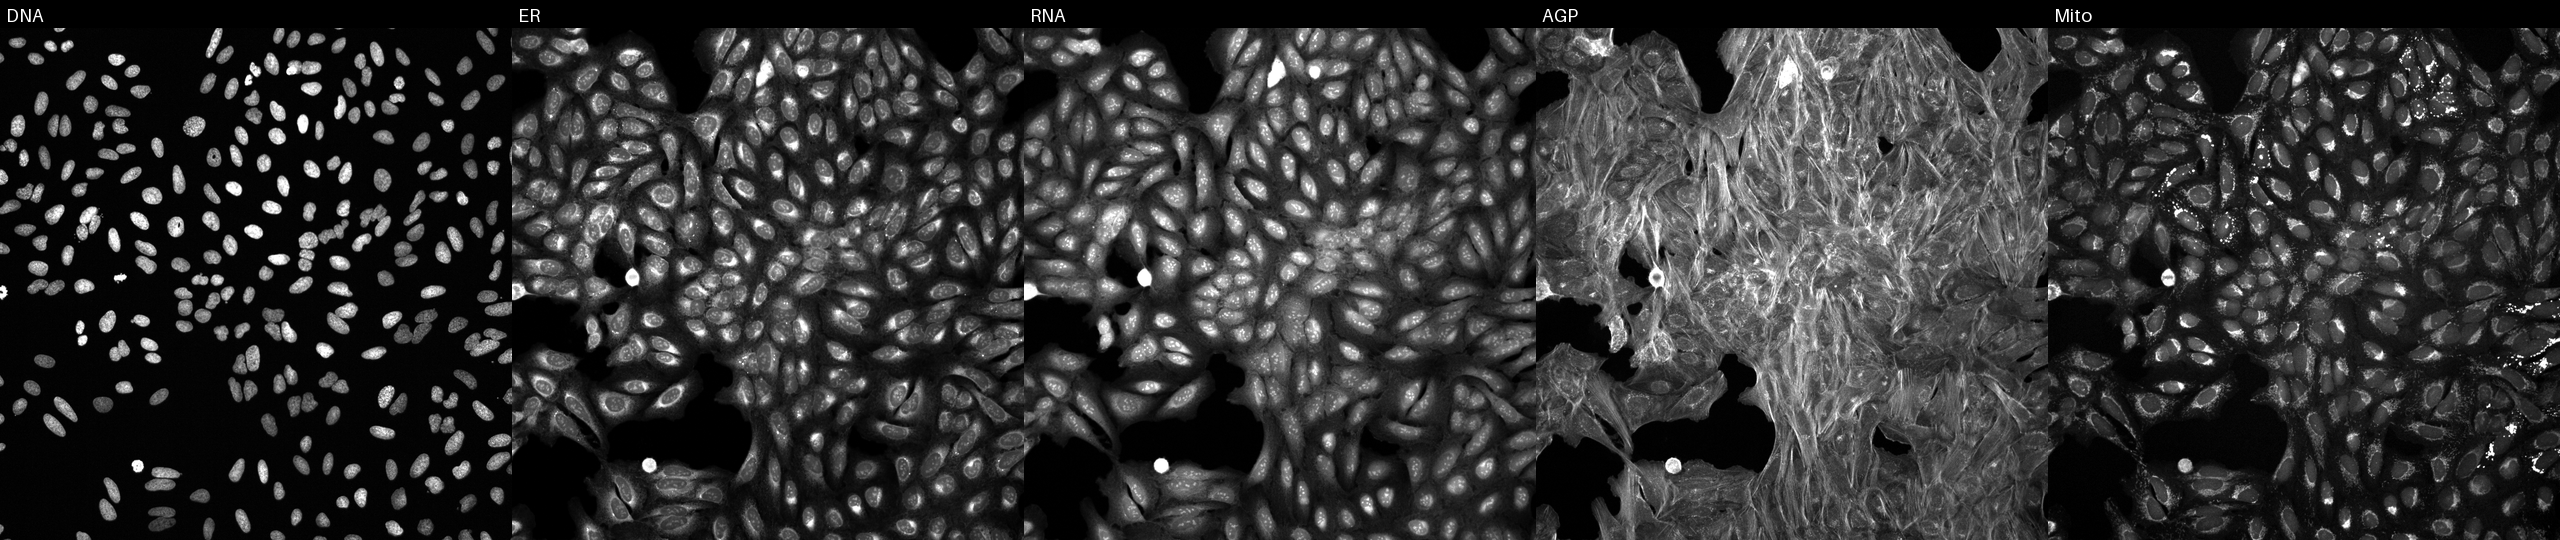
U2OS cells, Cell Painting assay, treated with a small-molecule compound (InChIKey ZCLCQYDWLZJCKI-UHFFFAOYSA-N) (JUMP id JCP2022_112459). Channels (left→right): DNA (nuclei); ER (endoplasmic reticulum); RNA (nucleoli and cytoplasmic RNA); AGP (actin cytoskeleton, Golgi, and plasma membrane); Mito (mitochondria). Each panel is percentile-stretched 16-bit fluorescence.